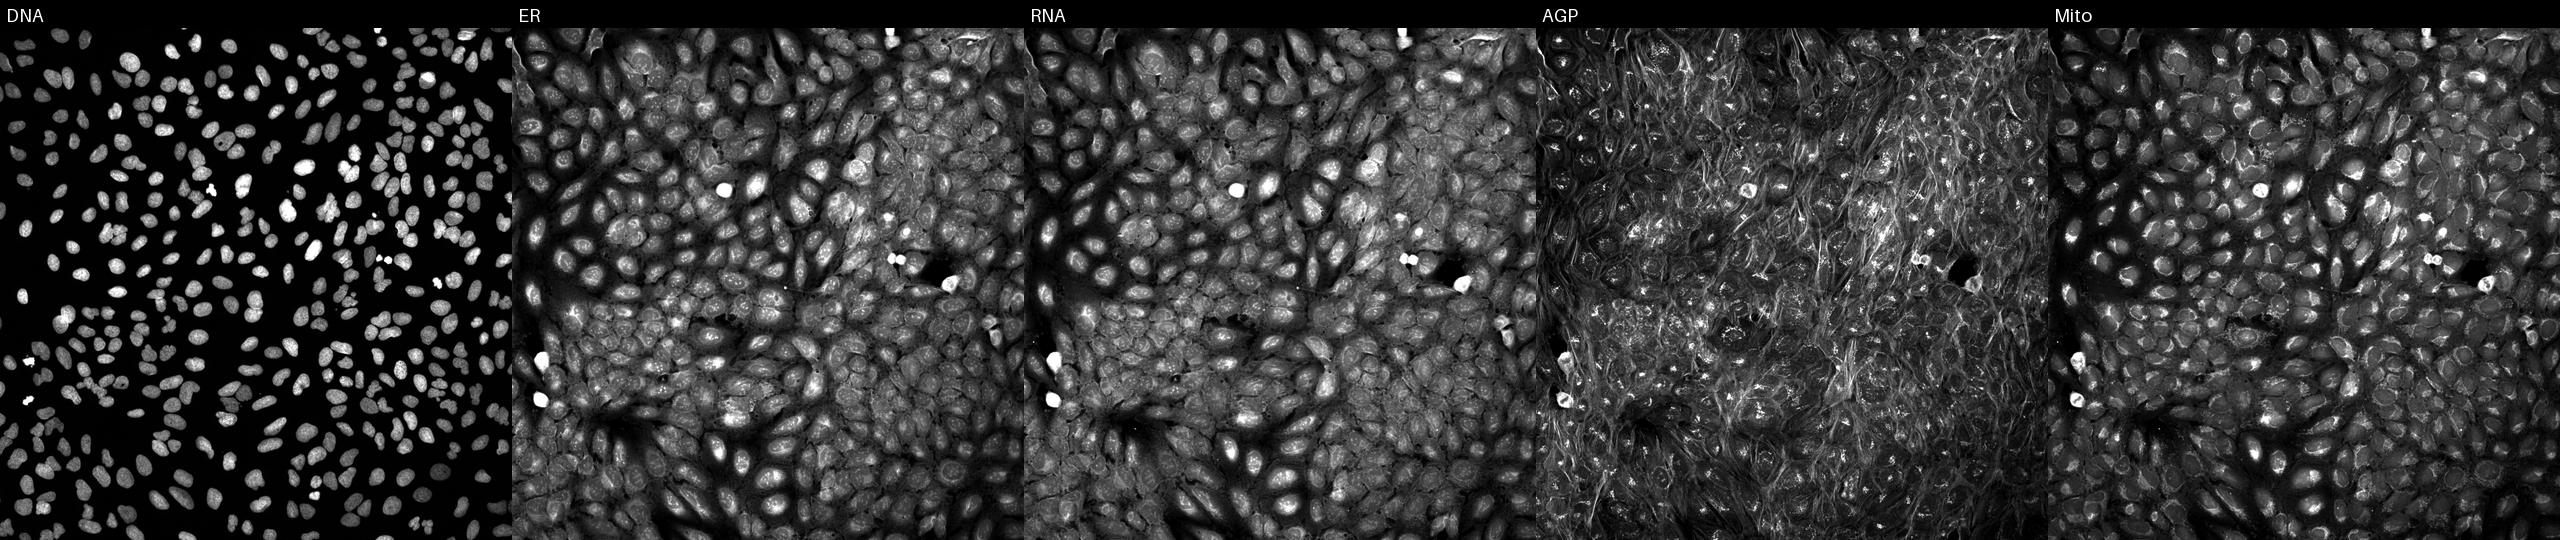
This image strip shows the five Cell Painting channels for a single field of U2OS cells treated with a small-molecule compound (InChIKey WZOAHELSVRHLSR-UHFFFAOYSA-N). Channels (left→right): DNA (nuclei); ER (endoplasmic reticulum); RNA (nucleoli and cytoplasmic RNA); AGP (actin cytoskeleton, Golgi, and plasma membrane); Mito (mitochondria).